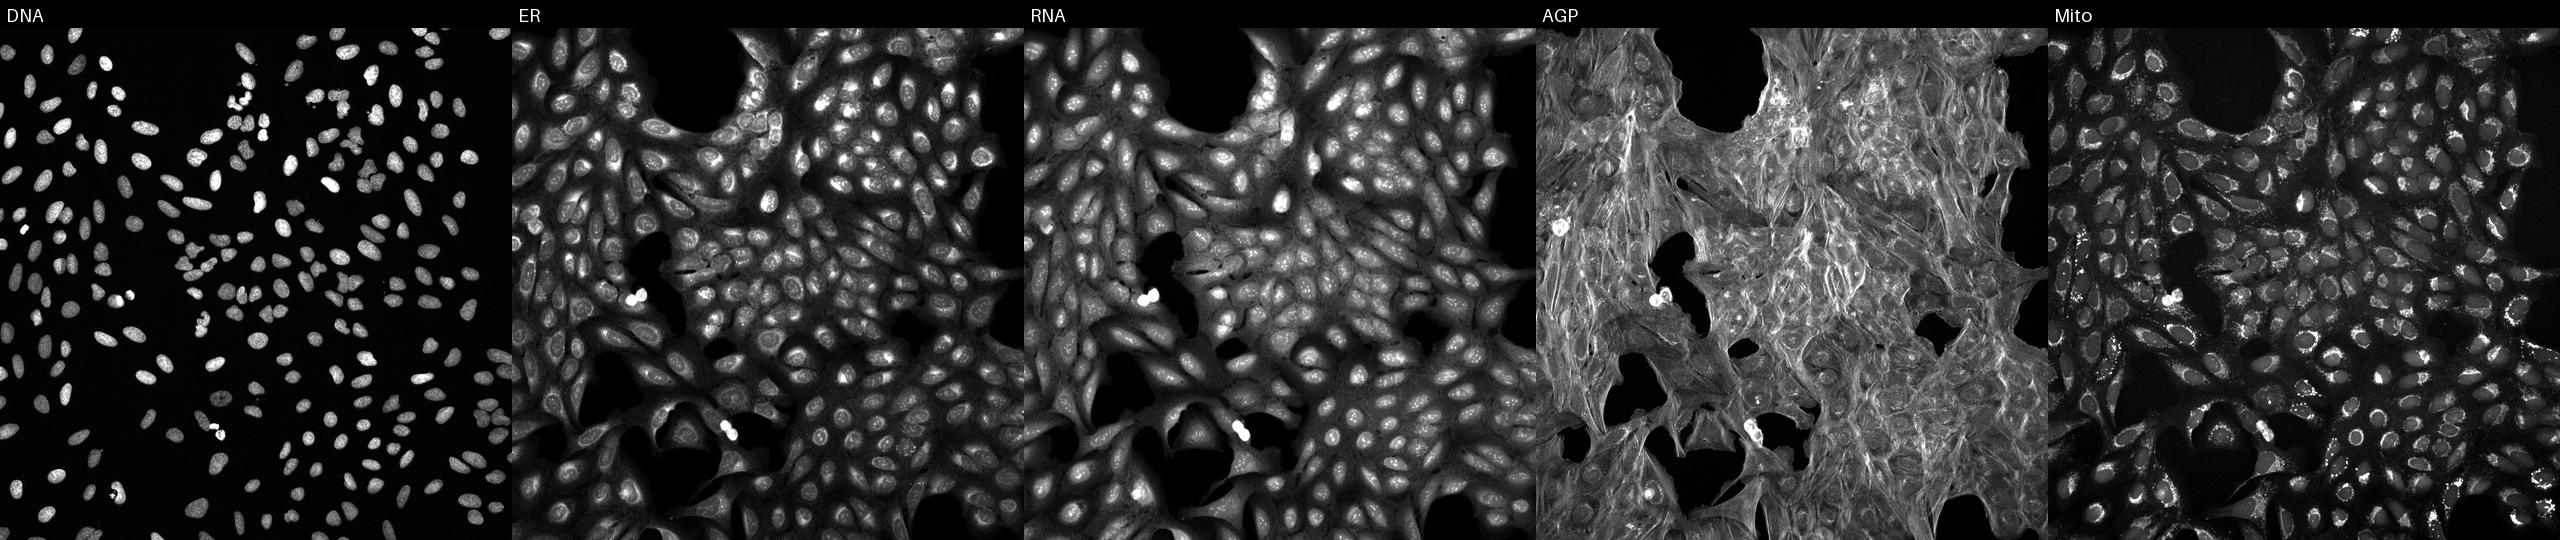
U2OS cells, Cell Painting assay, perturbed with a small-molecule compound (InChIKey VUIRVWPJNKZOSS-UHFFFAOYSA-N). Channels (left→right): DNA, ER, RNA, AGP, and Mito. Each panel is percentile-stretched 16-bit fluorescence. Source 6, plate 110000293081, well D15.